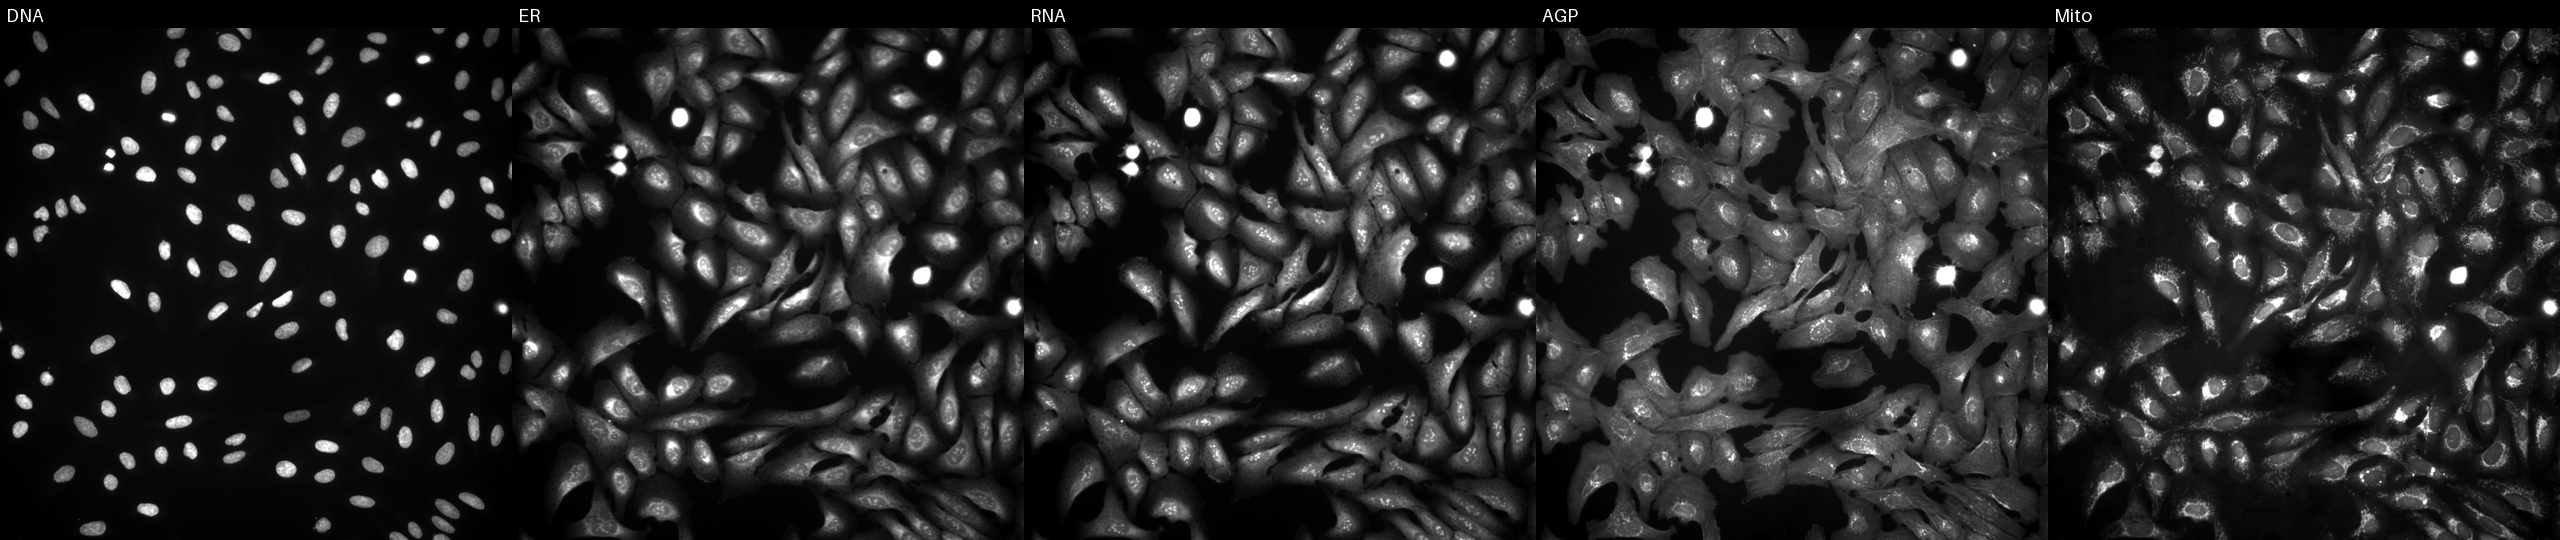
From left to right: DNA (nuclei); ER (endoplasmic reticulum); RNA (nucleoli and cytoplasmic RNA); AGP (actin cytoskeleton, Golgi, and plasma membrane); Mito (mitochondria). U2OS osteosarcoma cells with ANKRD20A3 overexpressed (ORF). Cell Painting assay, JUMP-CP dataset. Source 4, plate BR00124790, well C16.